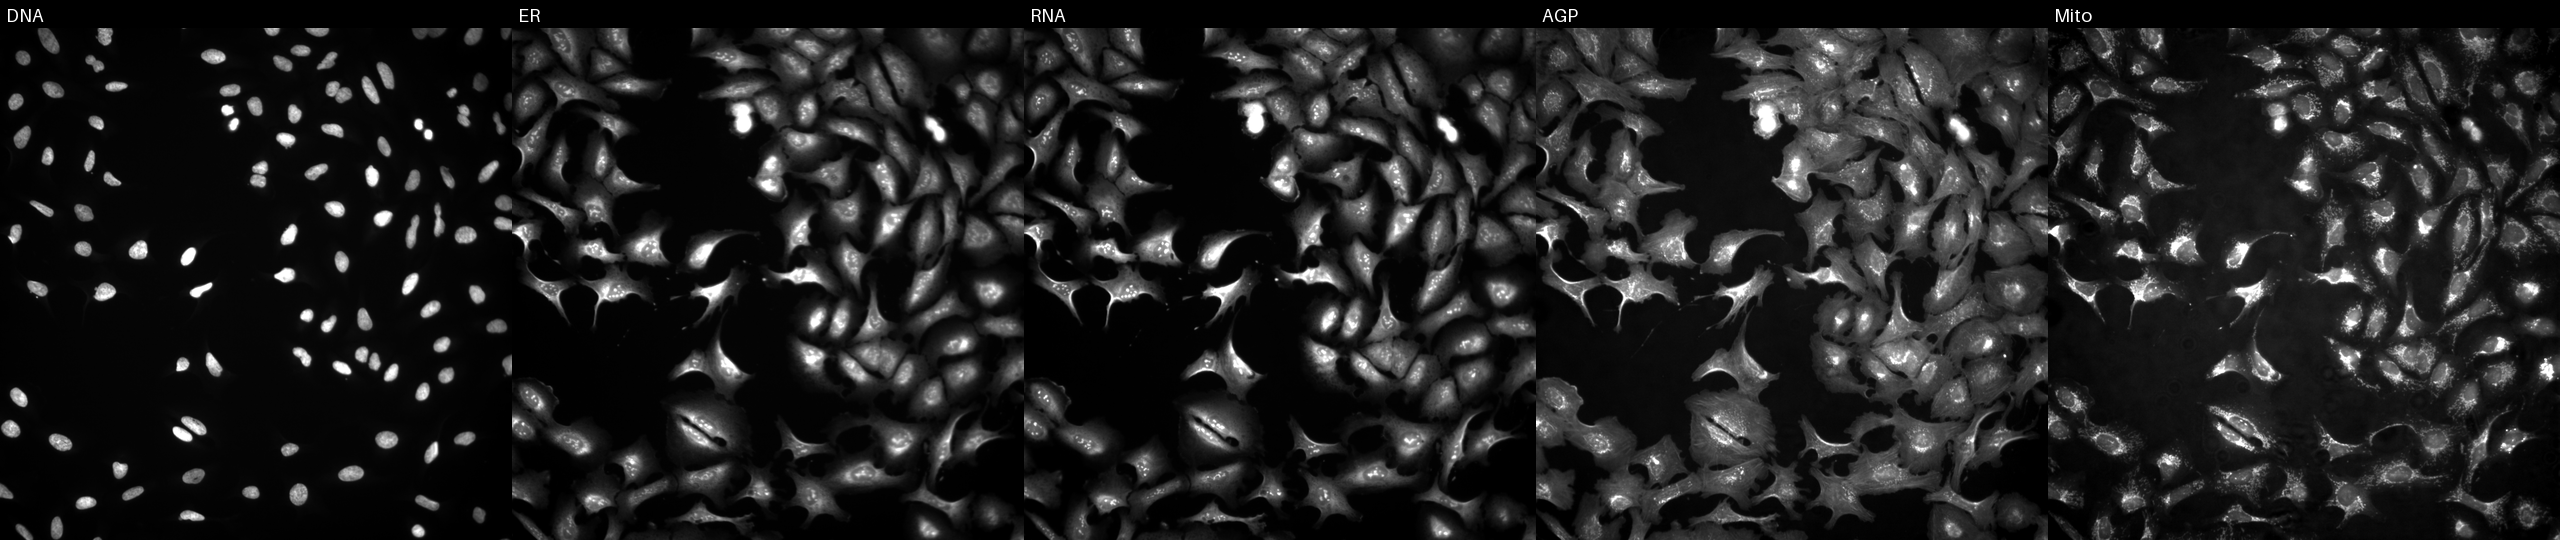
Panels show, left to right, DNA, ER, RNA, AGP, and Mito. U2OS osteosarcoma cells overexpressing RPL37A via ORF transduction. Cell Painting assay, JUMP-CP dataset. Source 4, plate BR00124787, well G20.